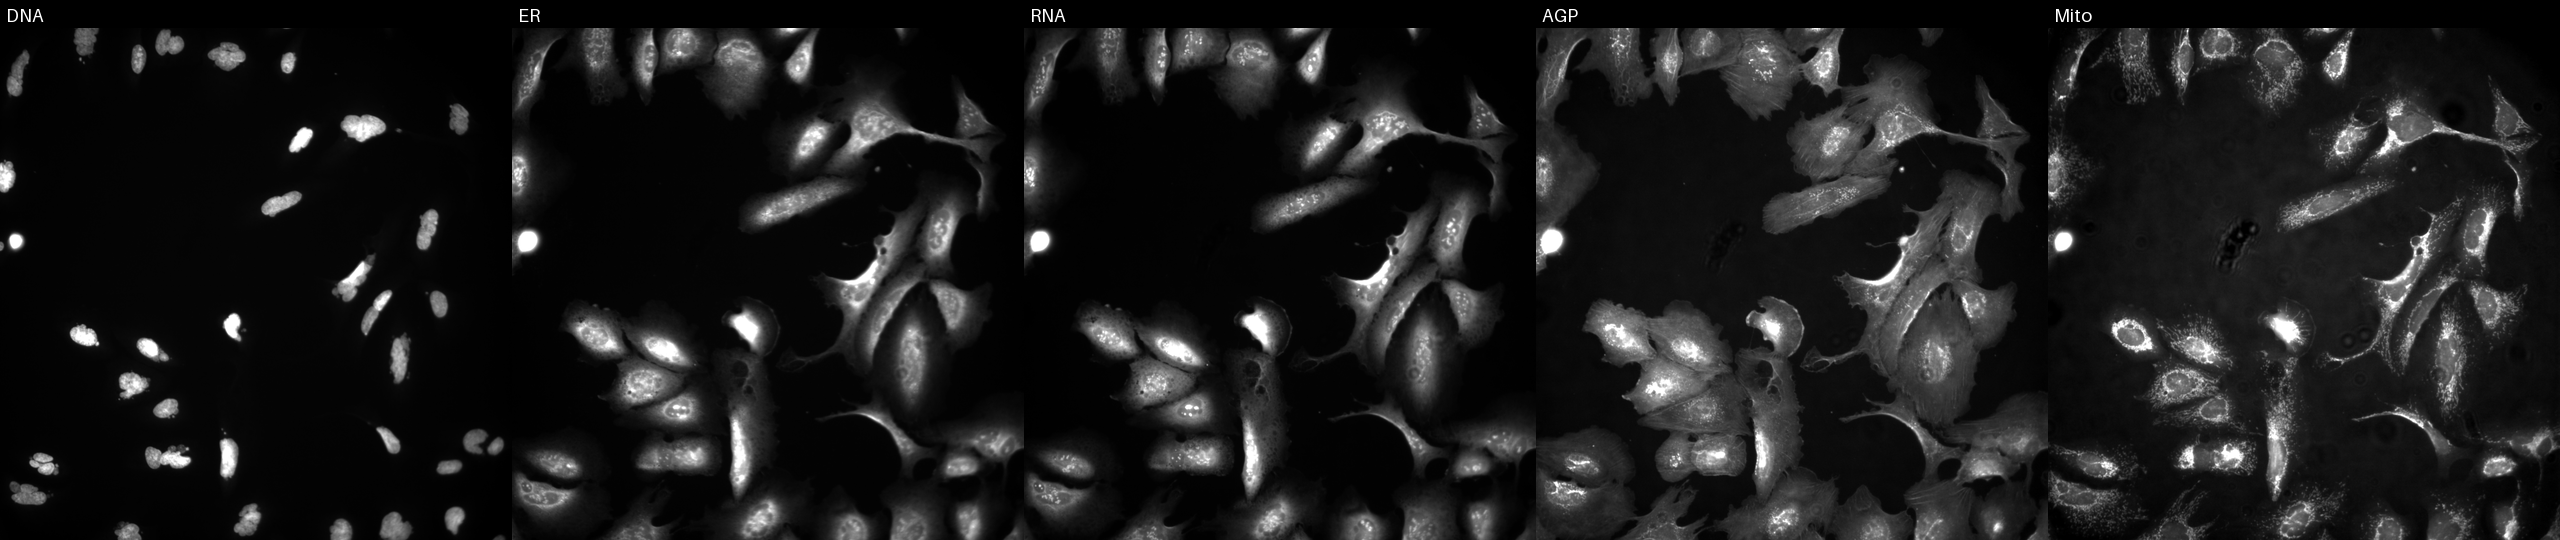
Panels show, left to right, Hoechst 33342, concanavalin A, SYTO 14, phalloidin and WGA, MitoTracker. U2OS osteosarcoma cells treated with AMG900 (positive-control compound). Cell Painting assay, JUMP-CP dataset. Source 4, plate BR00124787, well O23.